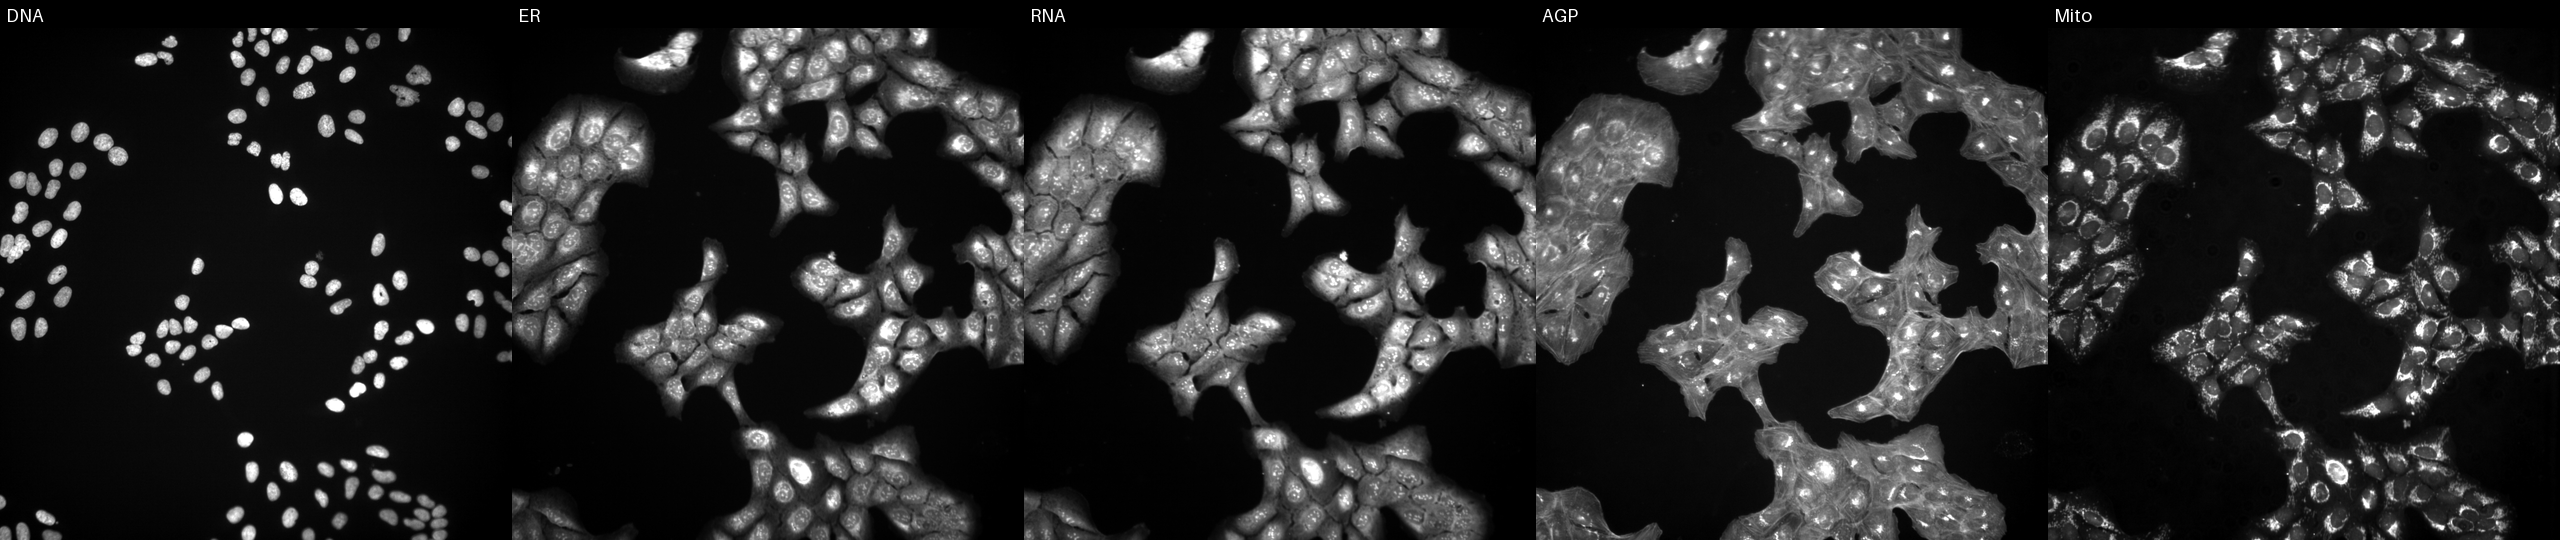
High-content fluorescence microscopy (Cell Painting). Cell line: U2OS. Perturbation: treated with a small-molecule compound [SMILES: COCCOC(=O)C1=C(C)N=C(C)C(C(=O)OC(C)C)C1c1cccc([N+](=O)[O-])c1]. From left to right: DNA, ER, RNA, AGP, and Mito. Source 3, plate JCPQC052, well P12.